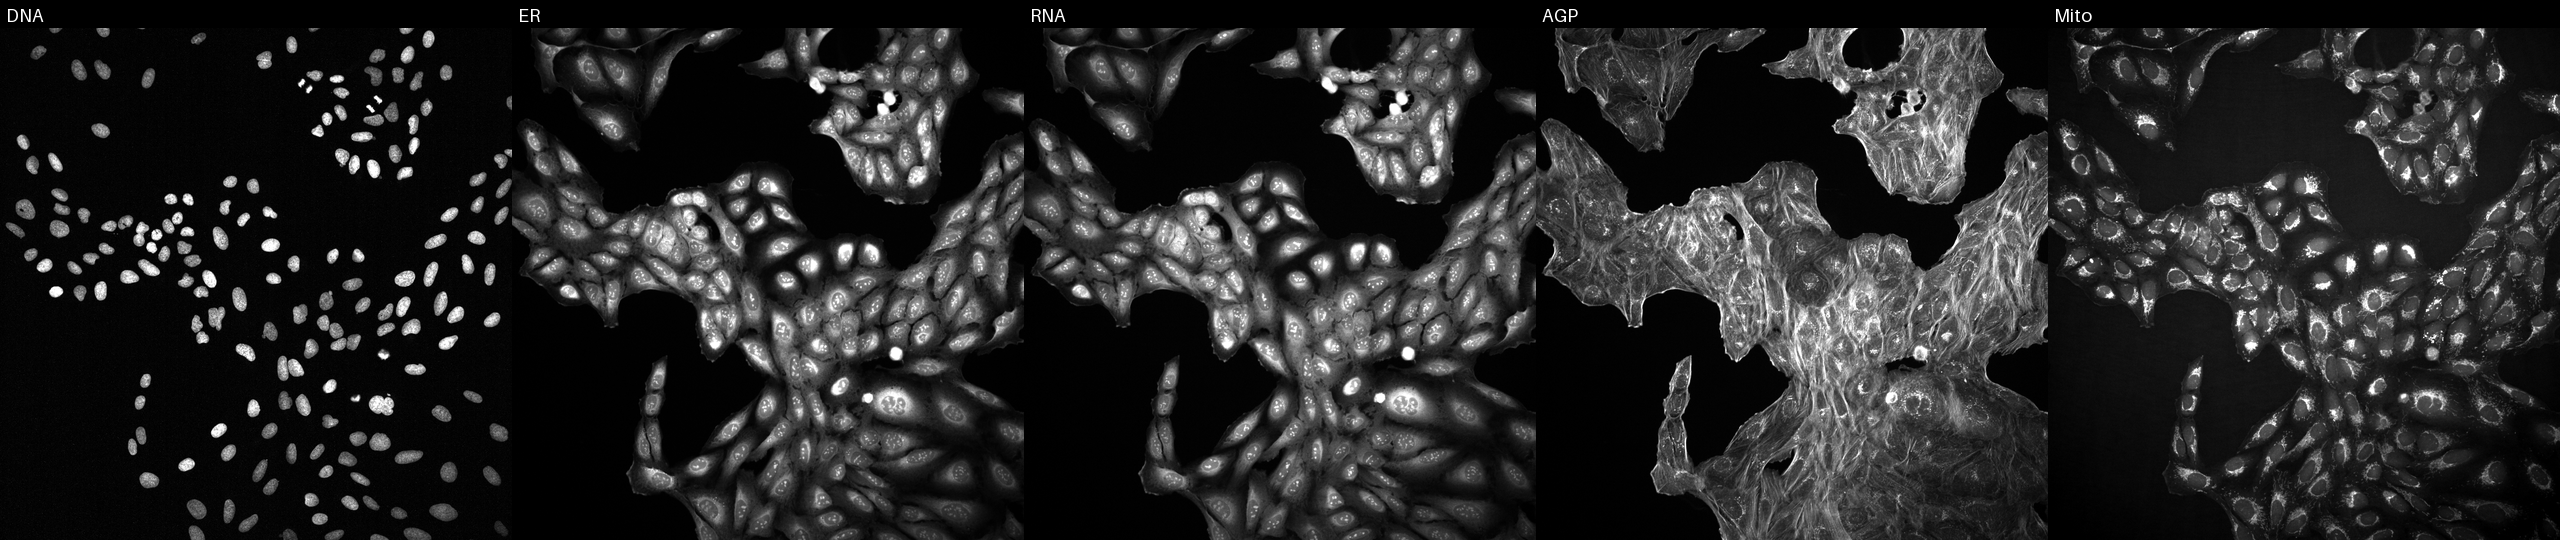
JUMP Cell Painting — COMPOUND plate. U2OS cells exposed to DMSO alone as a negative control (JUMP id JCP2022_033924). The five panels, left to right, show DNA, ER, RNA, AGP, and Mito.